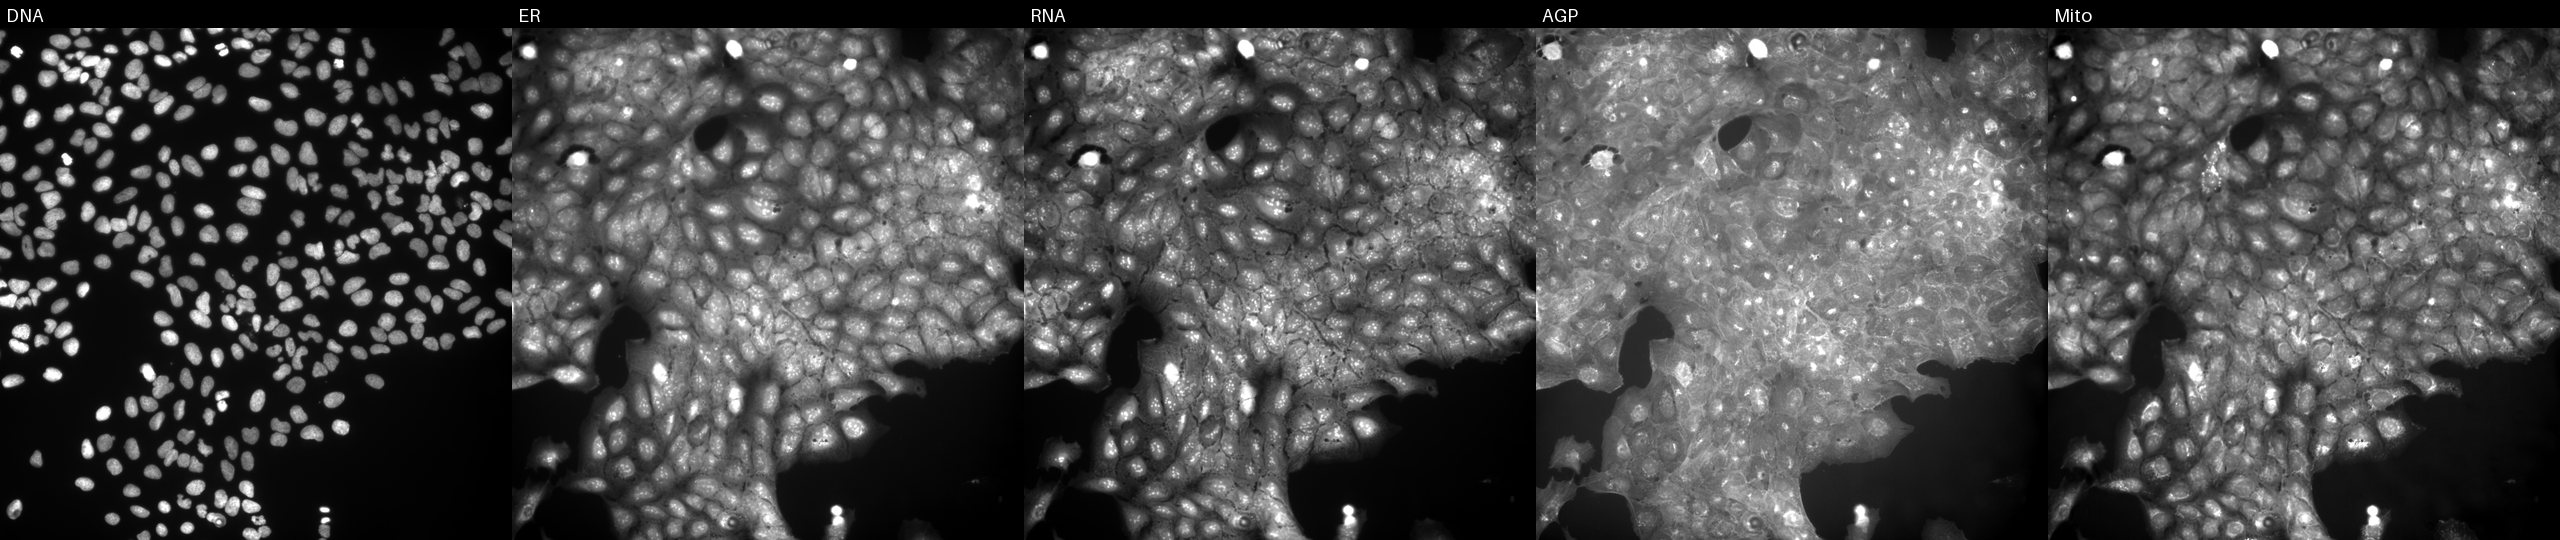
U2OS cells, Cell Painting assay, treated with a small-molecule compound (InChIKey DHYUIUDXVMJVAM-UHFFFAOYSA-N) (JUMP id JCP2022_016035). From left to right: DNA, ER, RNA, AGP, and Mito. Each panel is percentile-stretched 16-bit fluorescence. Source 9, plate GR00003381, well P37.